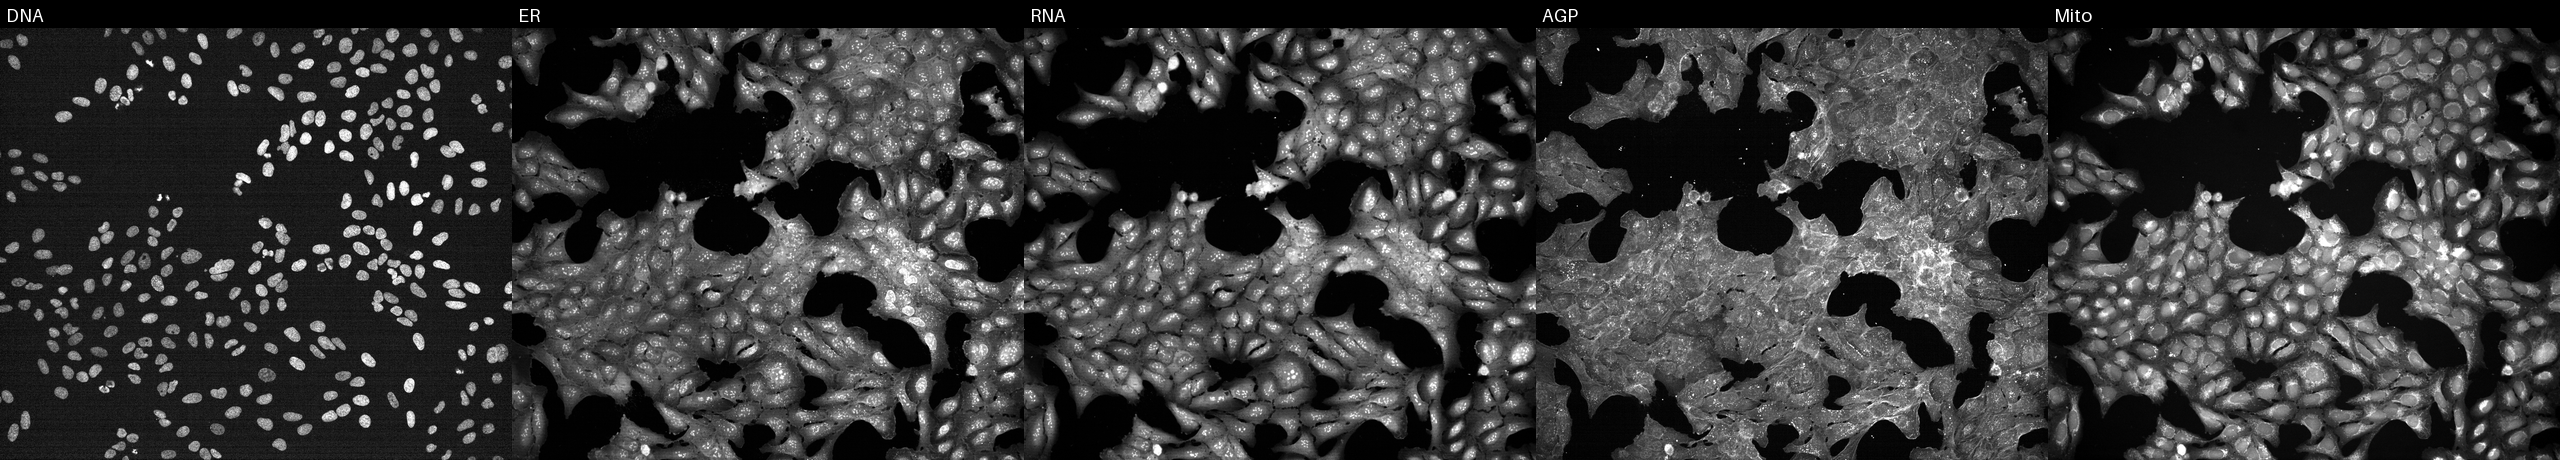
JUMP Cell Painting — TARGET2 plate. U2OS cells treated with DMSO vehicle only (negative control). From left to right: DNA (nuclei); ER (endoplasmic reticulum); RNA (nucleoli and cytoplasmic RNA); AGP (actin cytoskeleton, Golgi, and plasma membrane); Mito (mitochondria). Source 7, plate CP1-SC1-25, well I09.